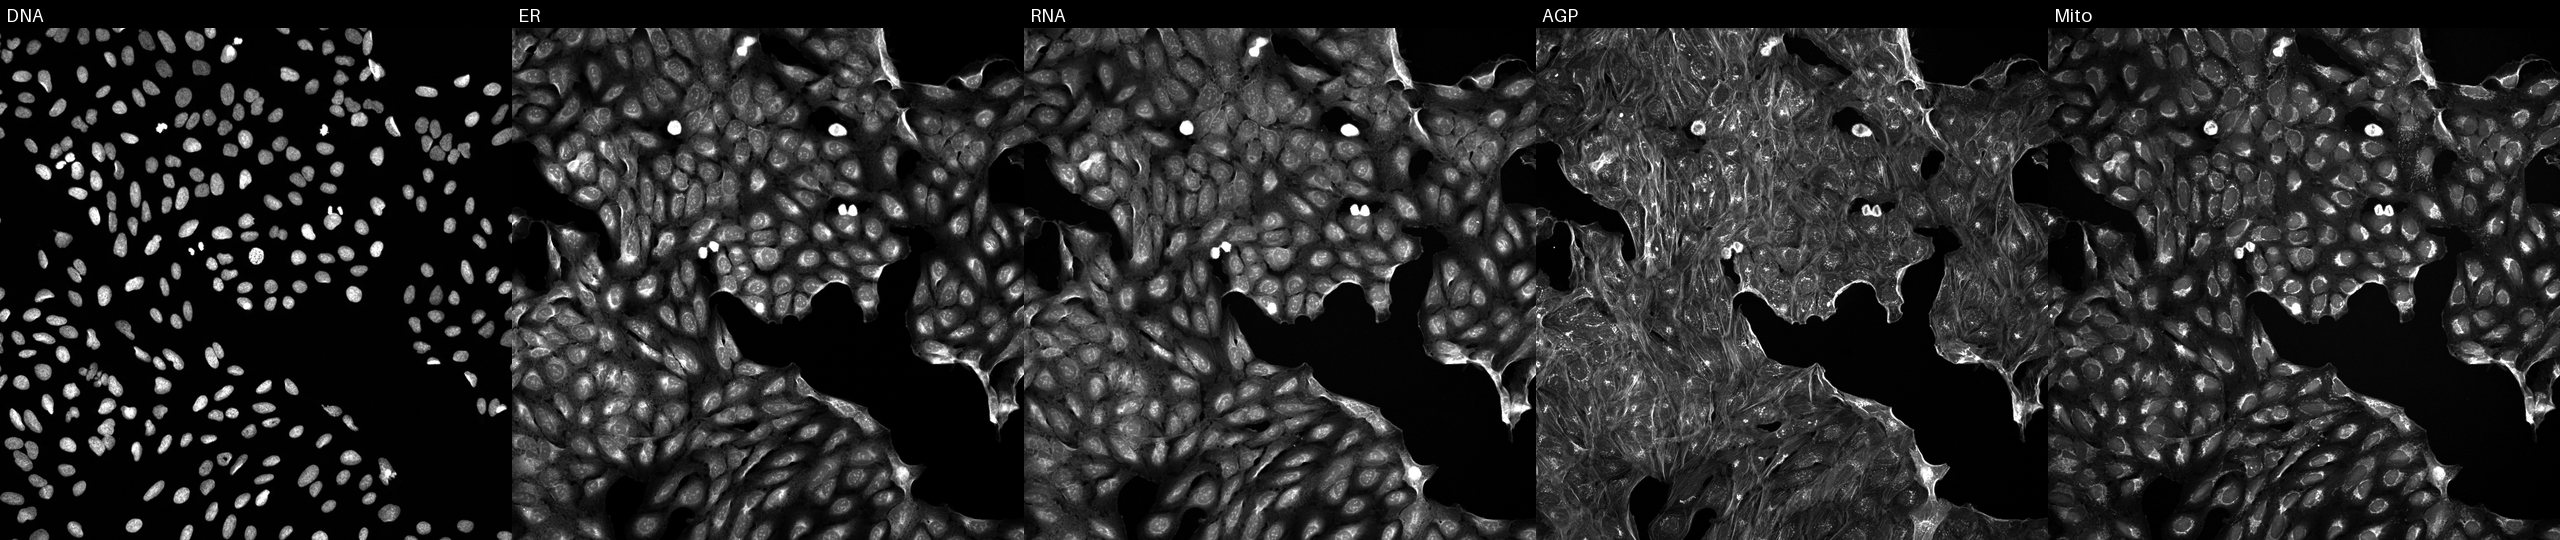
JUMP Cell Painting — TARGET2 plate. U2OS cells perturbed with a small-molecule compound (InChIKey KRKNYBCHXYNGOX-UHFFFAOYSA-N) [SMILES: O=C(O)CC(O)(CC(=O)O)C(=O)O]. Channels (left→right): DNA (nuclei); ER (endoplasmic reticulum); RNA (nucleoli and cytoplasmic RNA); AGP (actin cytoskeleton, Golgi, and plasma membrane); Mito (mitochondria).